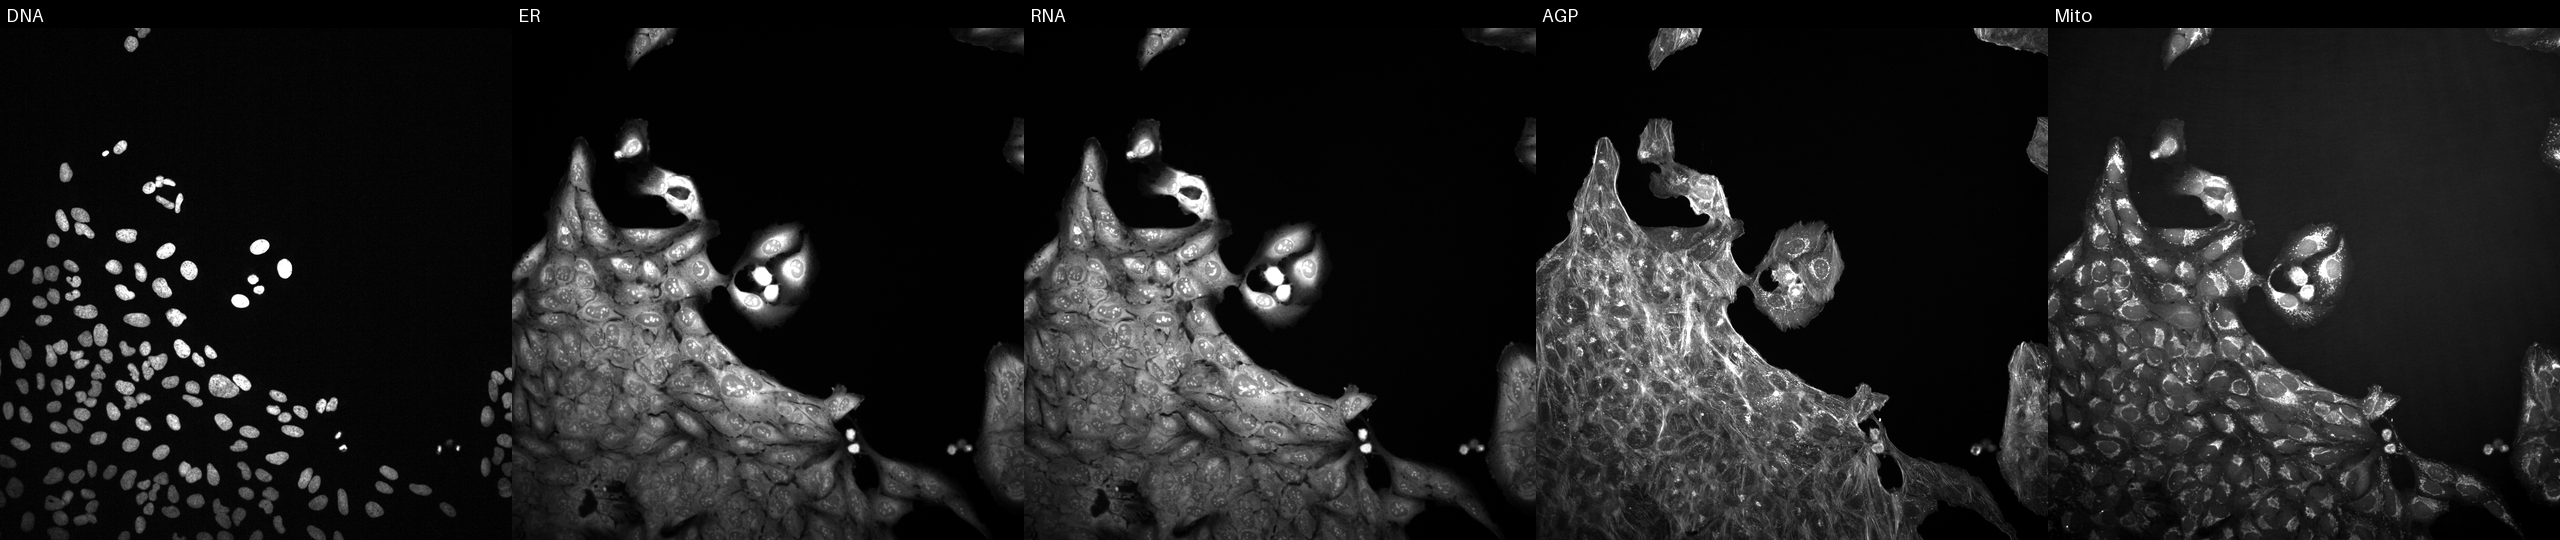
High-content fluorescence microscopy (Cell Painting). Cell line: U2OS. Perturbation: perturbed with a small-molecule compound (InChIKey WPEWQEMJFLWMLV-UHFFFAOYSA-N) (JUMP id JCP2022_100264). The five panels, left to right, show DNA (nuclei); ER (endoplasmic reticulum); RNA (nucleoli and cytoplasmic RNA); AGP (actin cytoskeleton, Golgi, and plasma membrane); Mito (mitochondria).